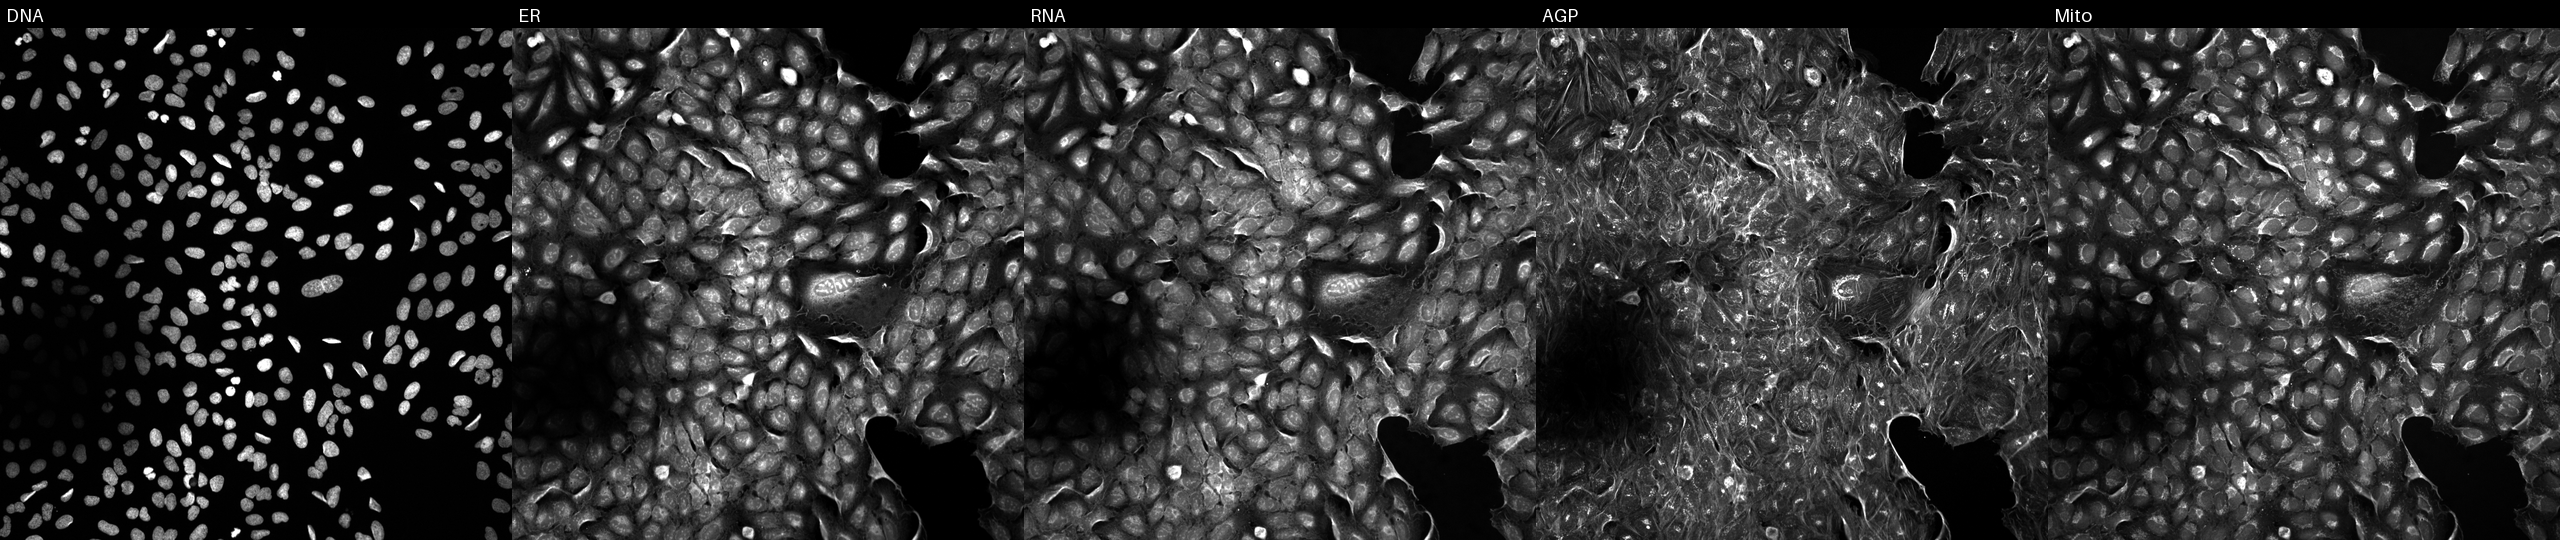
From left to right: Hoechst 33342, concanavalin A, SYTO 14, phalloidin and WGA, MitoTracker. U2OS osteosarcoma cells perturbed with a small-molecule compound [SMILES: Cc1ccc(C)c(S(=O)(=O)N2CCN(C(=O)c3ccc(N4CCNC4=O)c(C)c3)CC2)c1] (JUMP id JCP2022_058526). Cell Painting assay, JUMP-CP dataset.